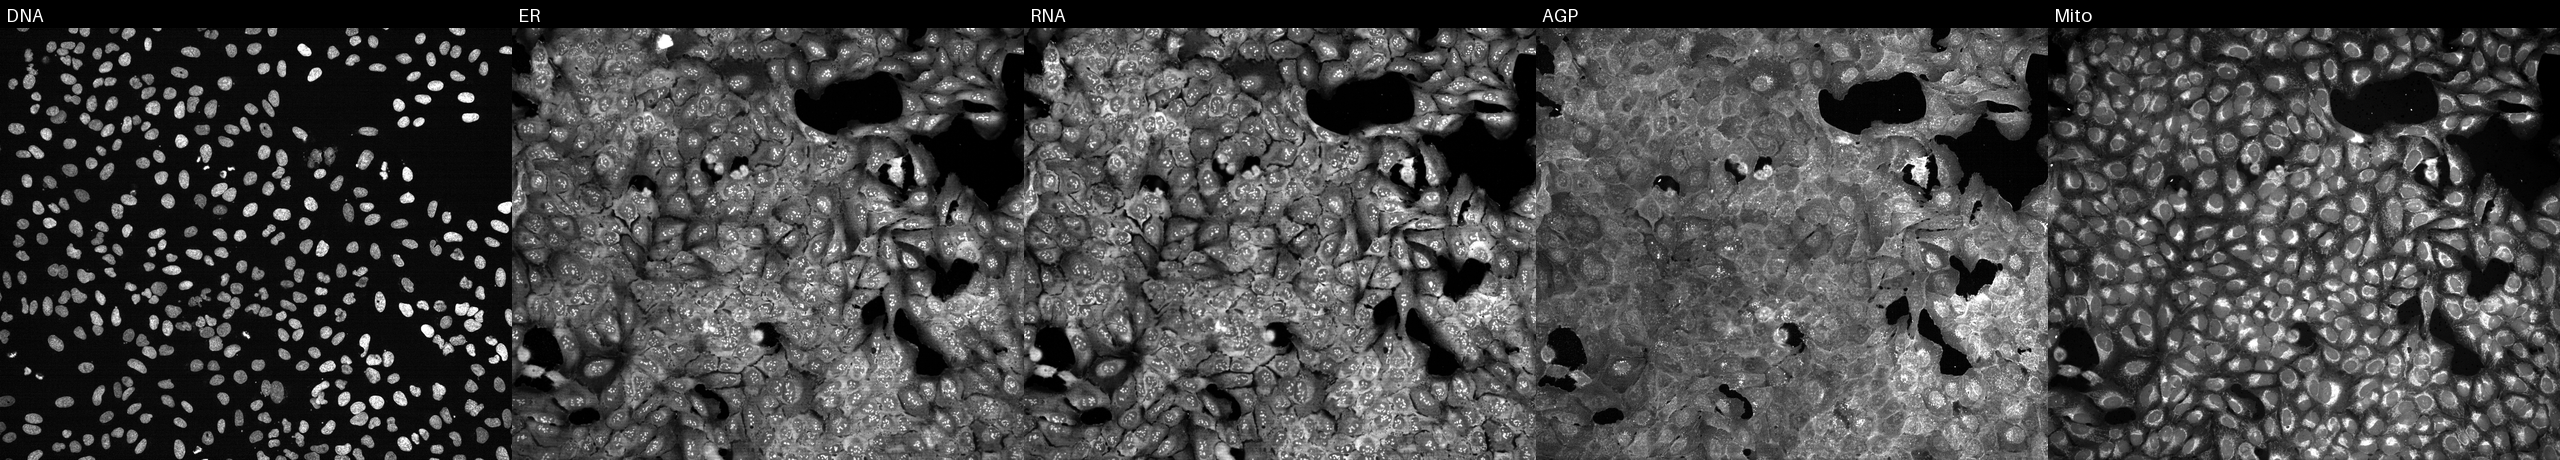
High-content fluorescence microscopy (Cell Painting). Cell line: U2OS. Perturbation: with OGG1 knocked out by CRISPR (JUMP id JCP2022_804782). The five panels, left to right, show DNA (nuclei); ER (endoplasmic reticulum); RNA (nucleoli and cytoplasmic RNA); AGP (actin cytoskeleton, Golgi, and plasma membrane); Mito (mitochondria).